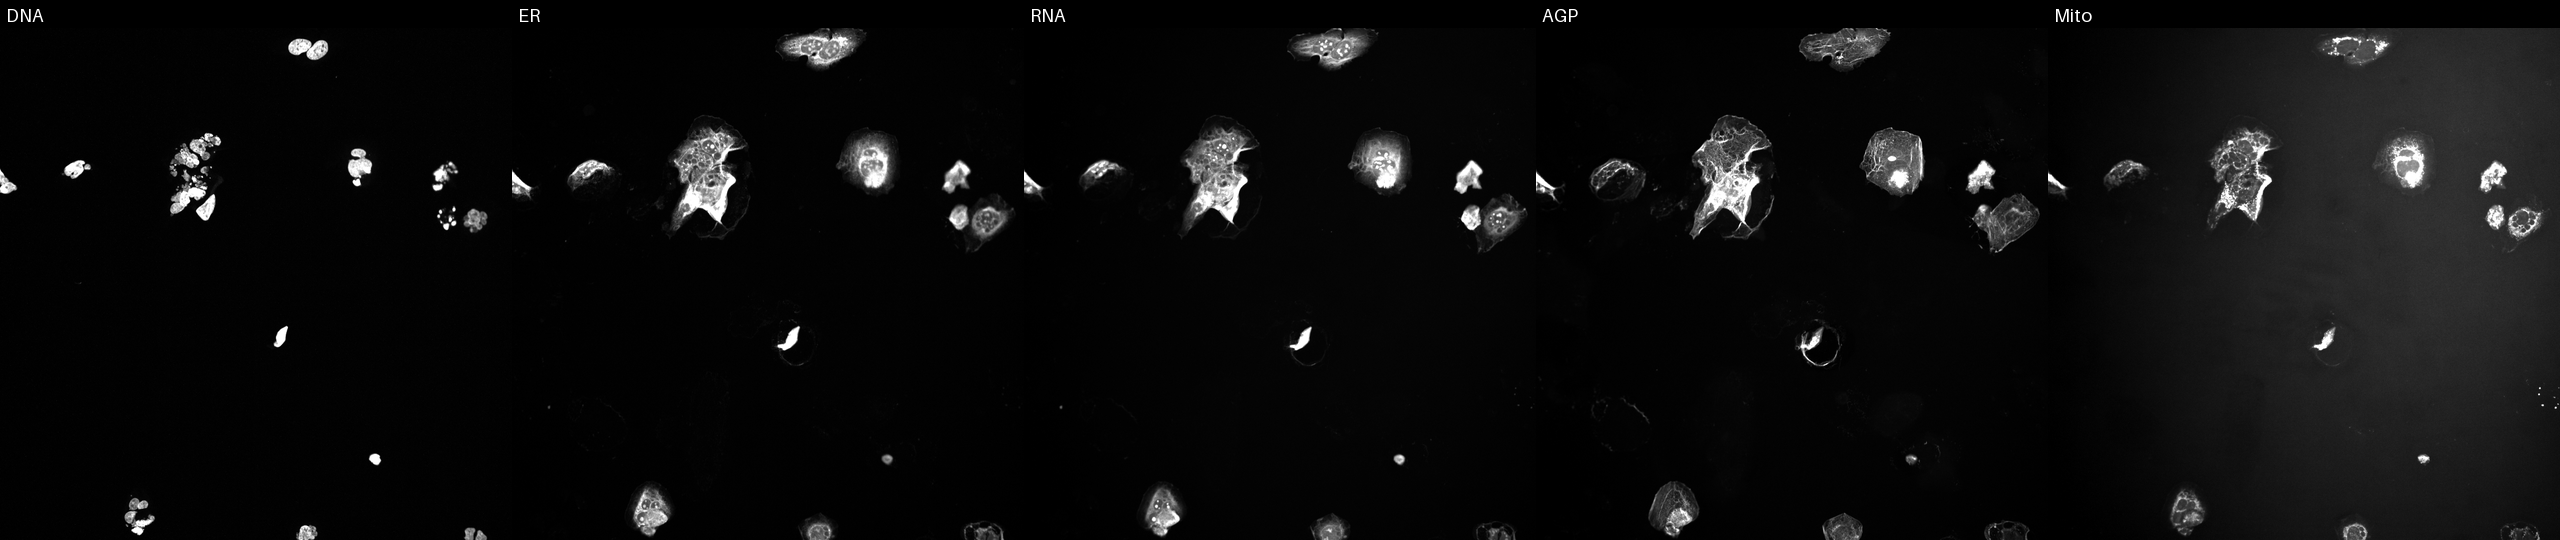
This image strip shows the five Cell Painting channels for a single field of U2OS cells perturbed with a small-molecule compound (InChIKey FABUFPQFXZVHFB-UHFFFAOYSA-N) (JUMP id JCP2022_019314). Channels (left→right): Hoechst 33342, concanavalin A, SYTO 14, phalloidin and WGA, MitoTracker. Source 10, plate Dest210727-153003, well K22.